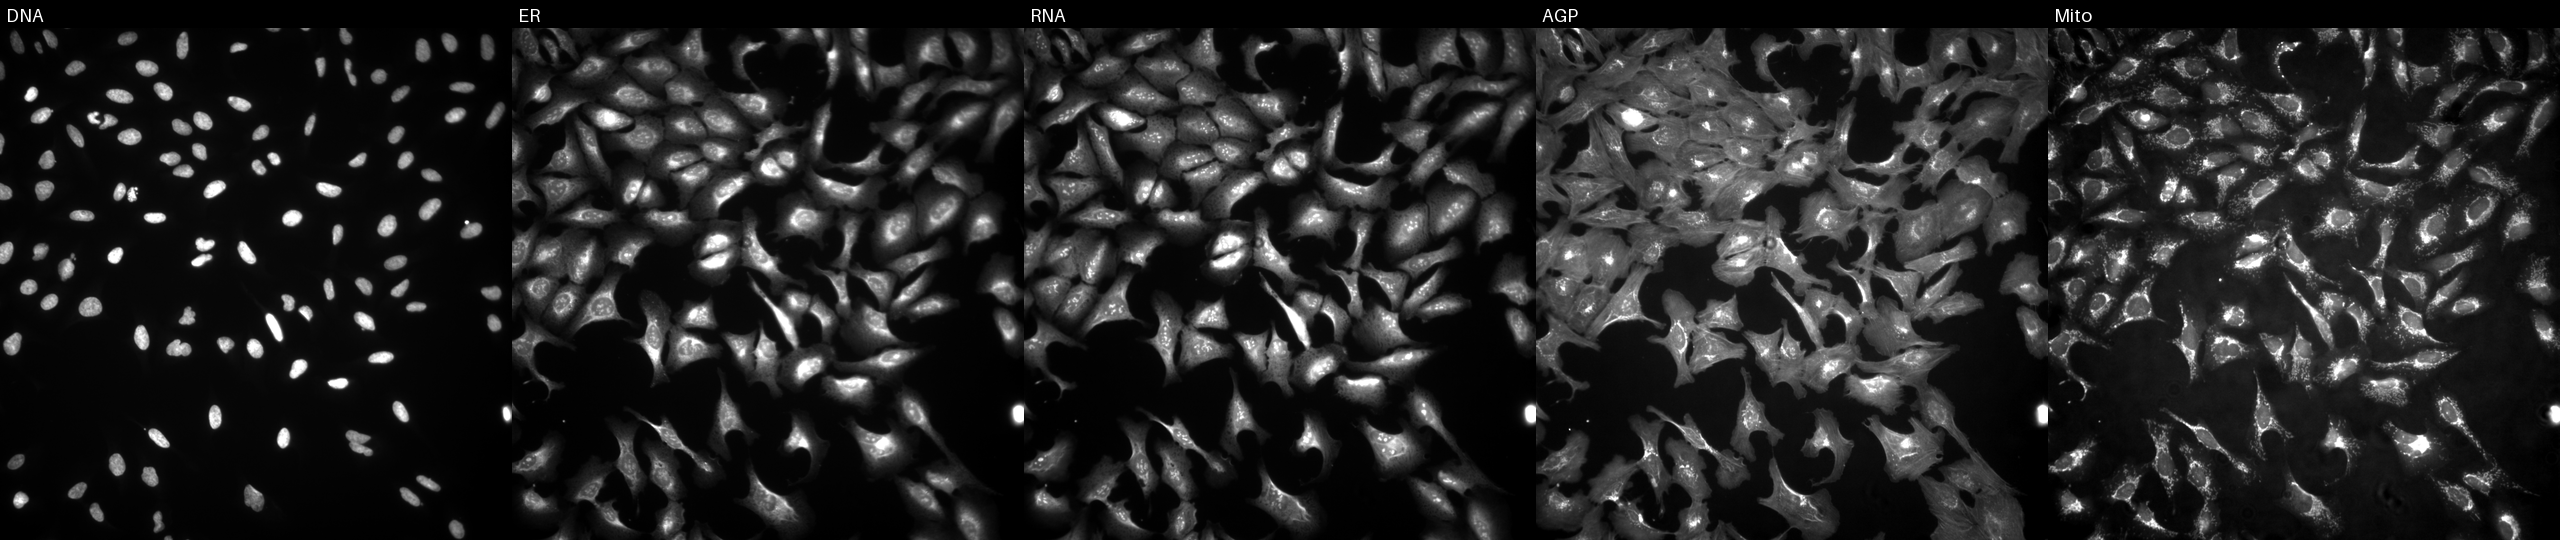
The five panels, left to right, show DNA, ER, RNA, AGP, and Mito. U2OS osteosarcoma cells with SCN3B overexpressed (ORF). Cell Painting assay, JUMP-CP dataset. Source 4, plate BR00123509, well E22.